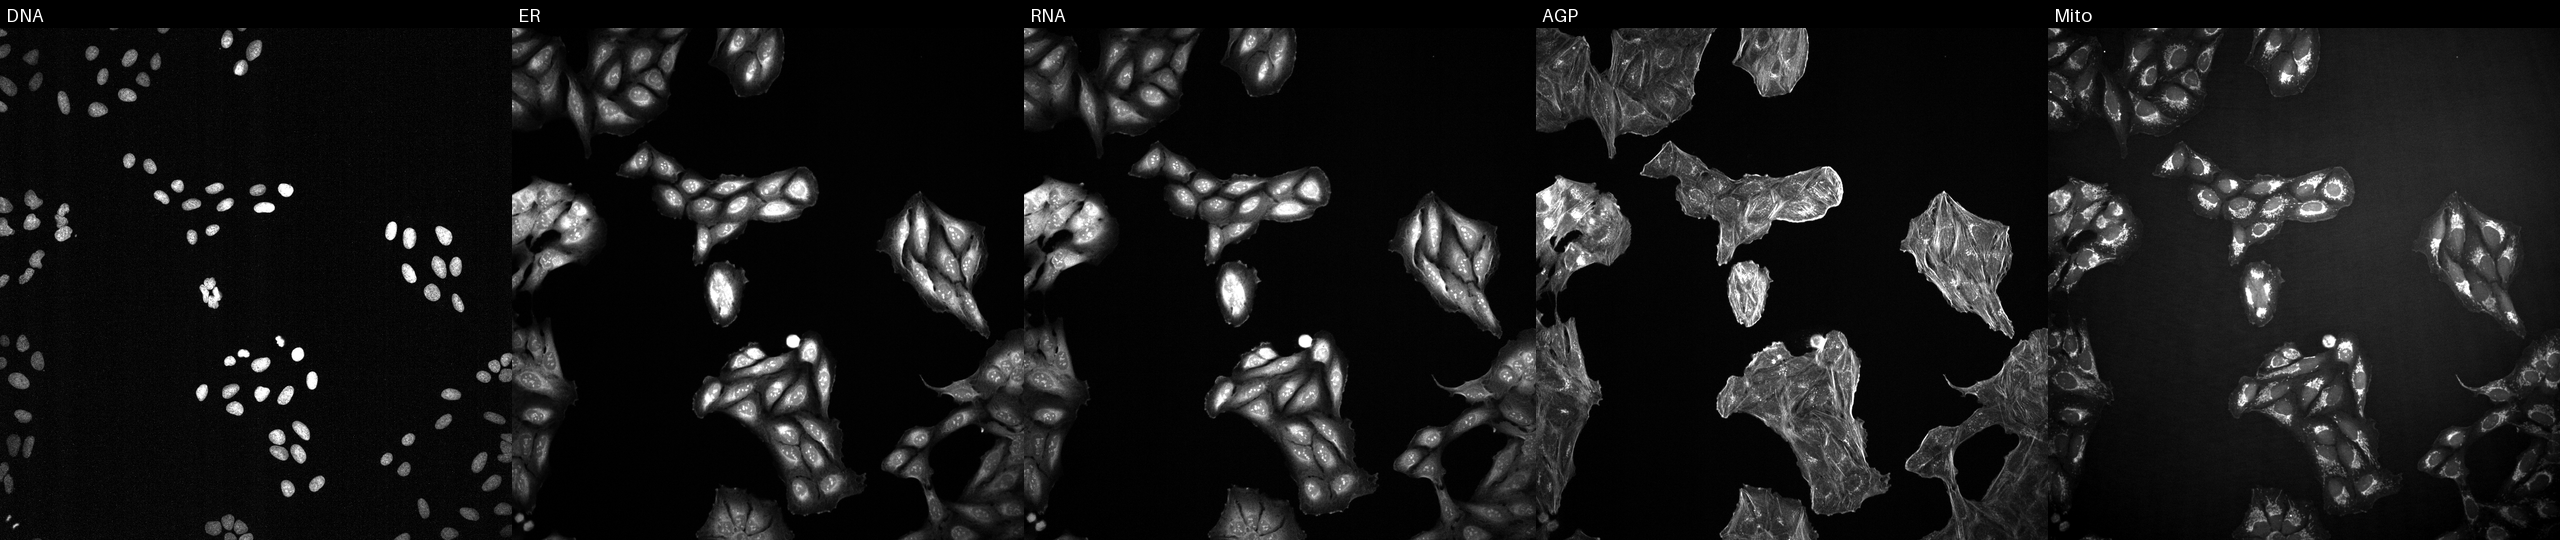
High-content fluorescence microscopy (Cell Painting). Cell line: U2OS. Perturbation: treated with a small-molecule compound (InChIKey NYNZQNWKBKUAII-UHFFFAOYSA-N) (JUMP id JCP2022_062184). The five panels, left to right, show DNA, ER, RNA, AGP, and Mito.